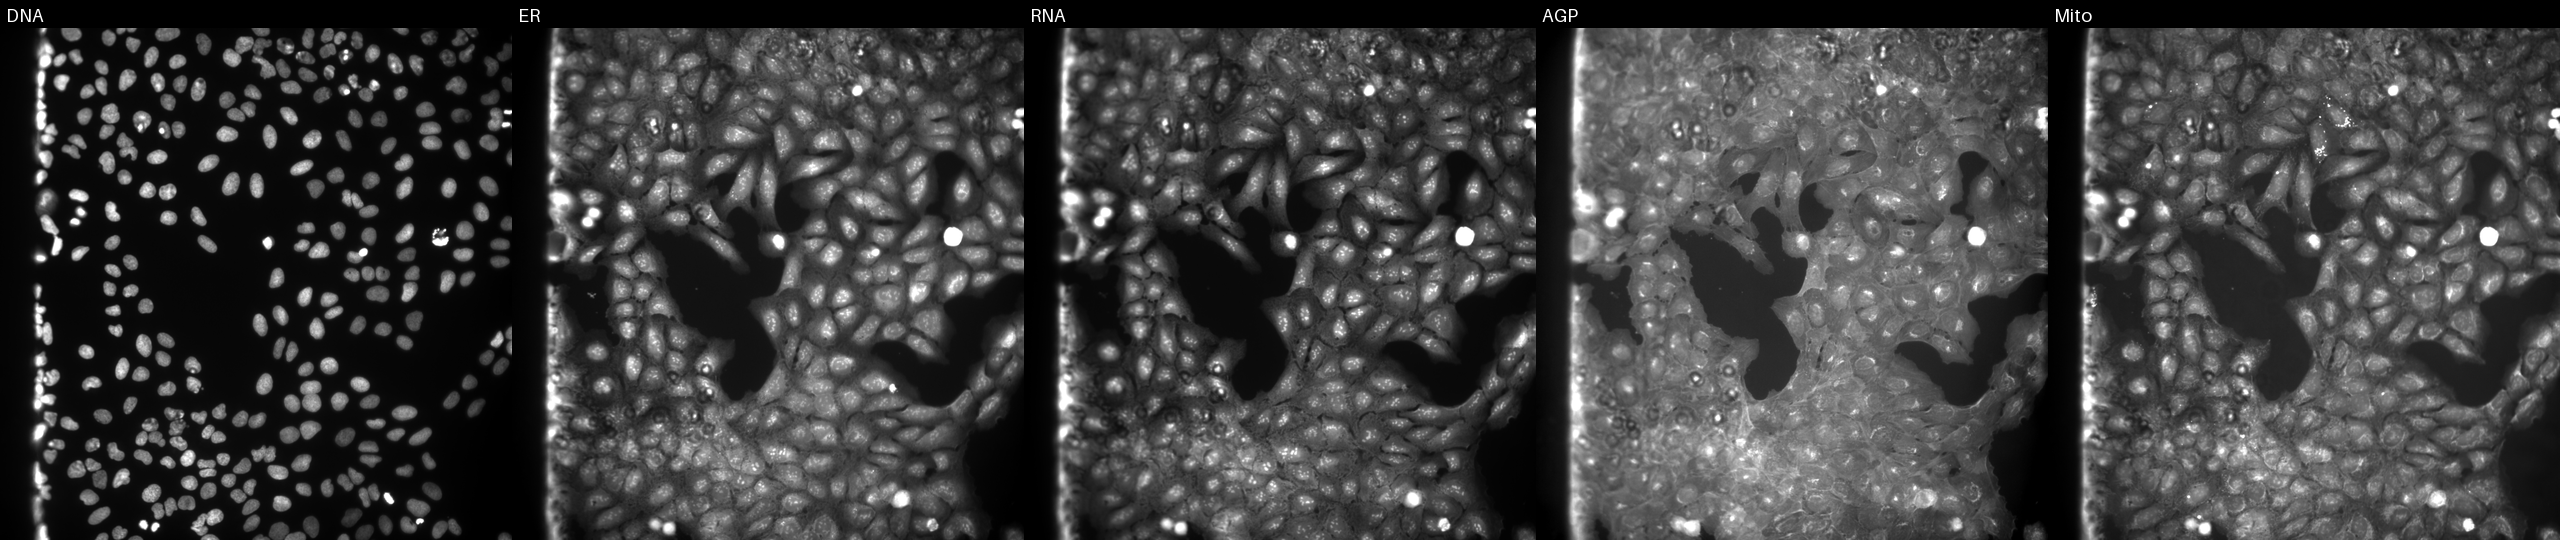
High-content fluorescence microscopy (Cell Painting). Cell line: U2OS. Perturbation: treated with TC-S-7004 (positive-control compound) (JUMP id JCP2022_012818). From left to right: DNA (nuclei); ER (endoplasmic reticulum); RNA (nucleoli and cytoplasmic RNA); AGP (actin cytoskeleton, Golgi, and plasma membrane); Mito (mitochondria). Source 9, plate GR00003382, well H01.